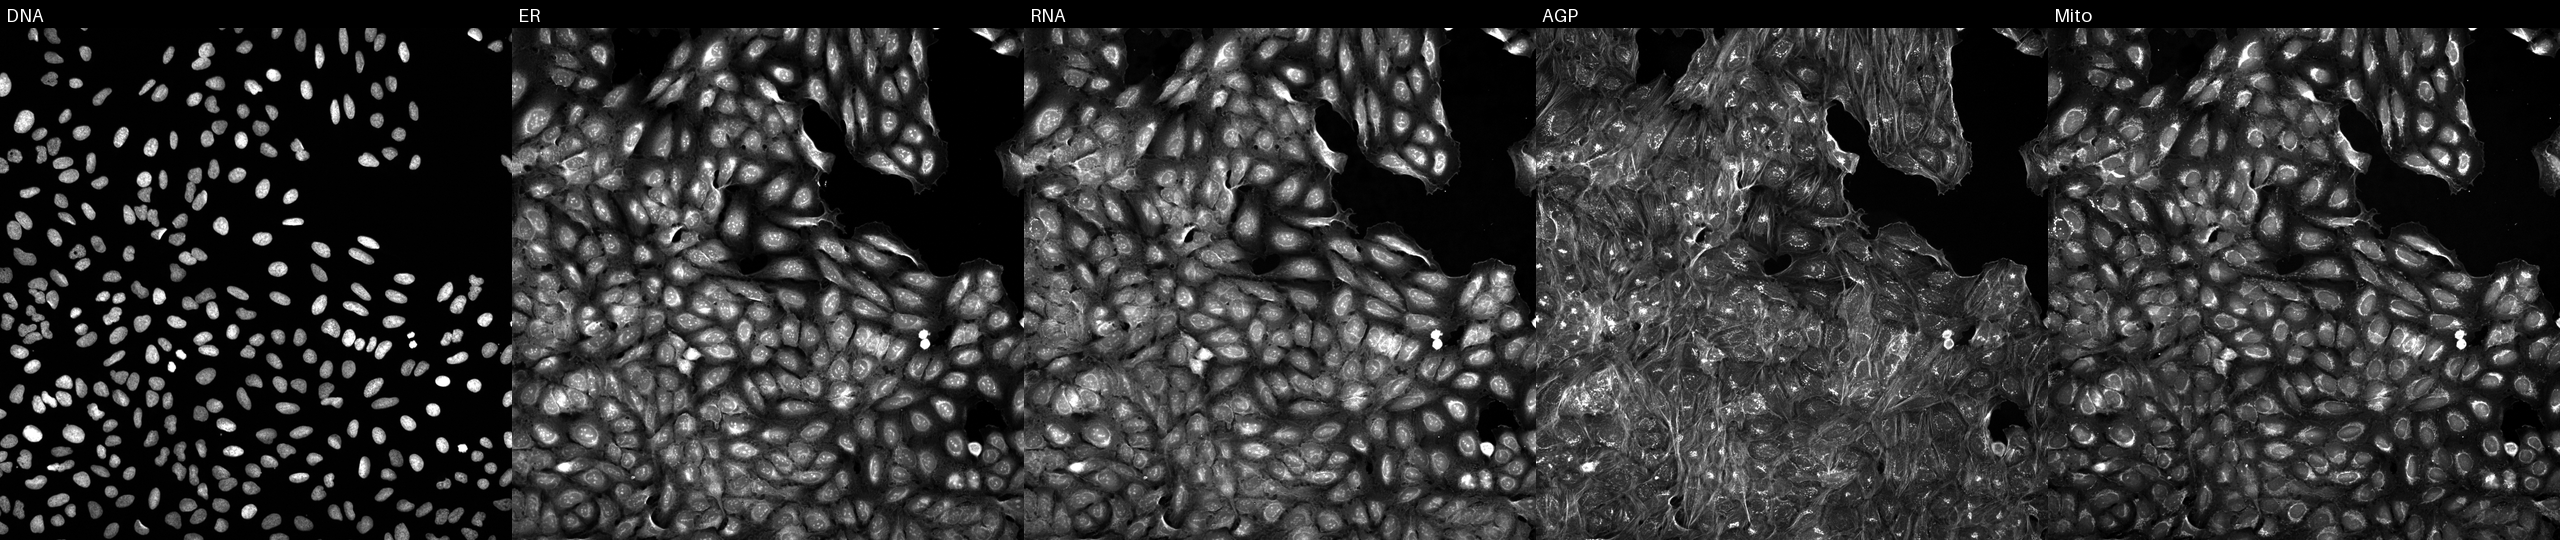
High-content fluorescence microscopy (Cell Painting). Cell line: U2OS. Perturbation: perturbed with a small-molecule compound (InChIKey YLQKPIXRZJFWMV-UHFFFAOYSA-N). Panels show, left to right, DNA (nuclei); ER (endoplasmic reticulum); RNA (nucleoli and cytoplasmic RNA); AGP (actin cytoskeleton, Golgi, and plasma membrane); Mito (mitochondria). Source 5, plate APTJUM106, well B22.